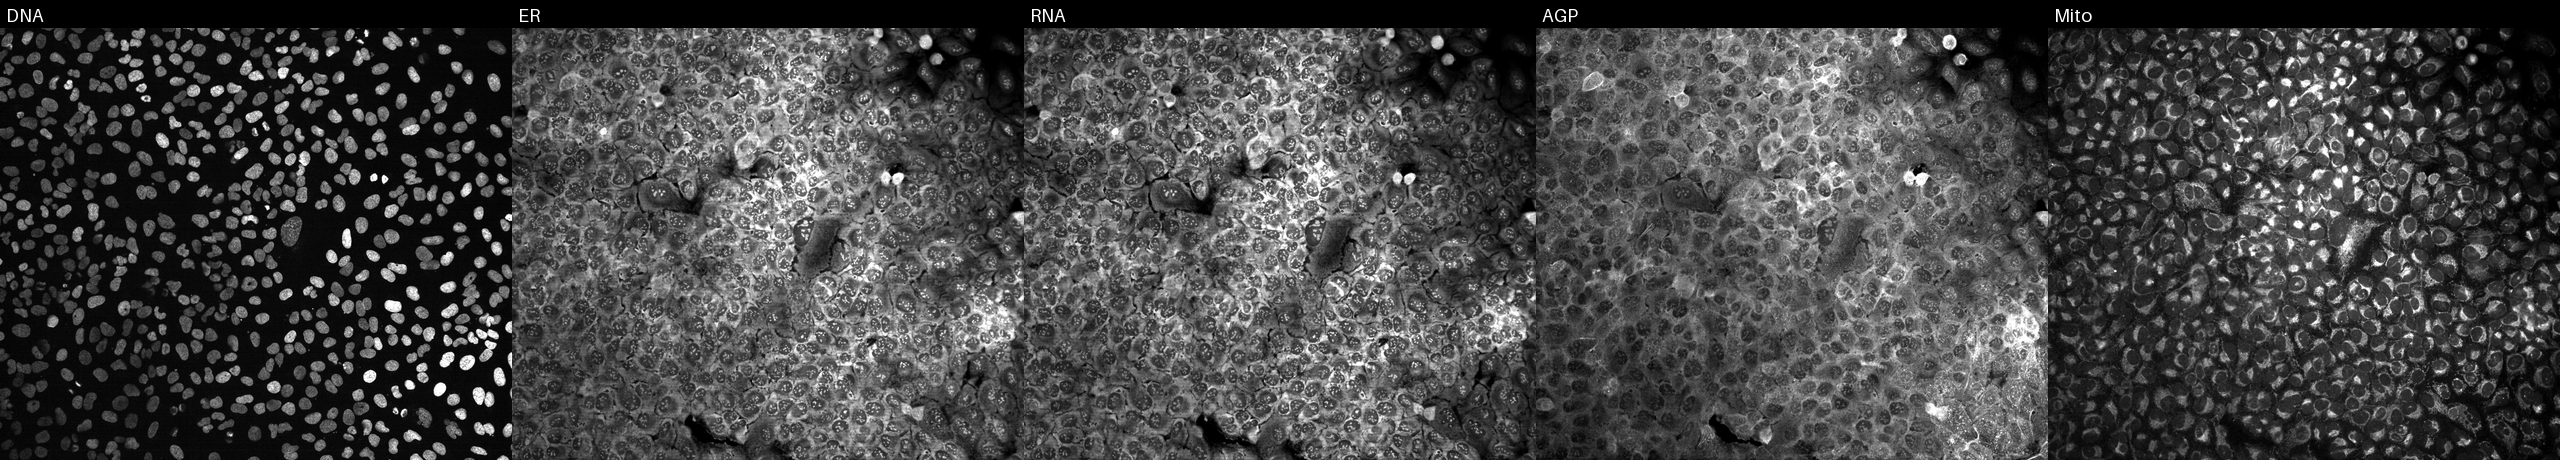
High-content fluorescence microscopy (Cell Painting). Cell line: U2OS. Perturbation: CRISPR-edited to disrupt SAMD4A (JUMP id JCP2022_806172). Channels (left→right): Hoechst 33342, concanavalin A, SYTO 14, phalloidin and WGA, MitoTracker.